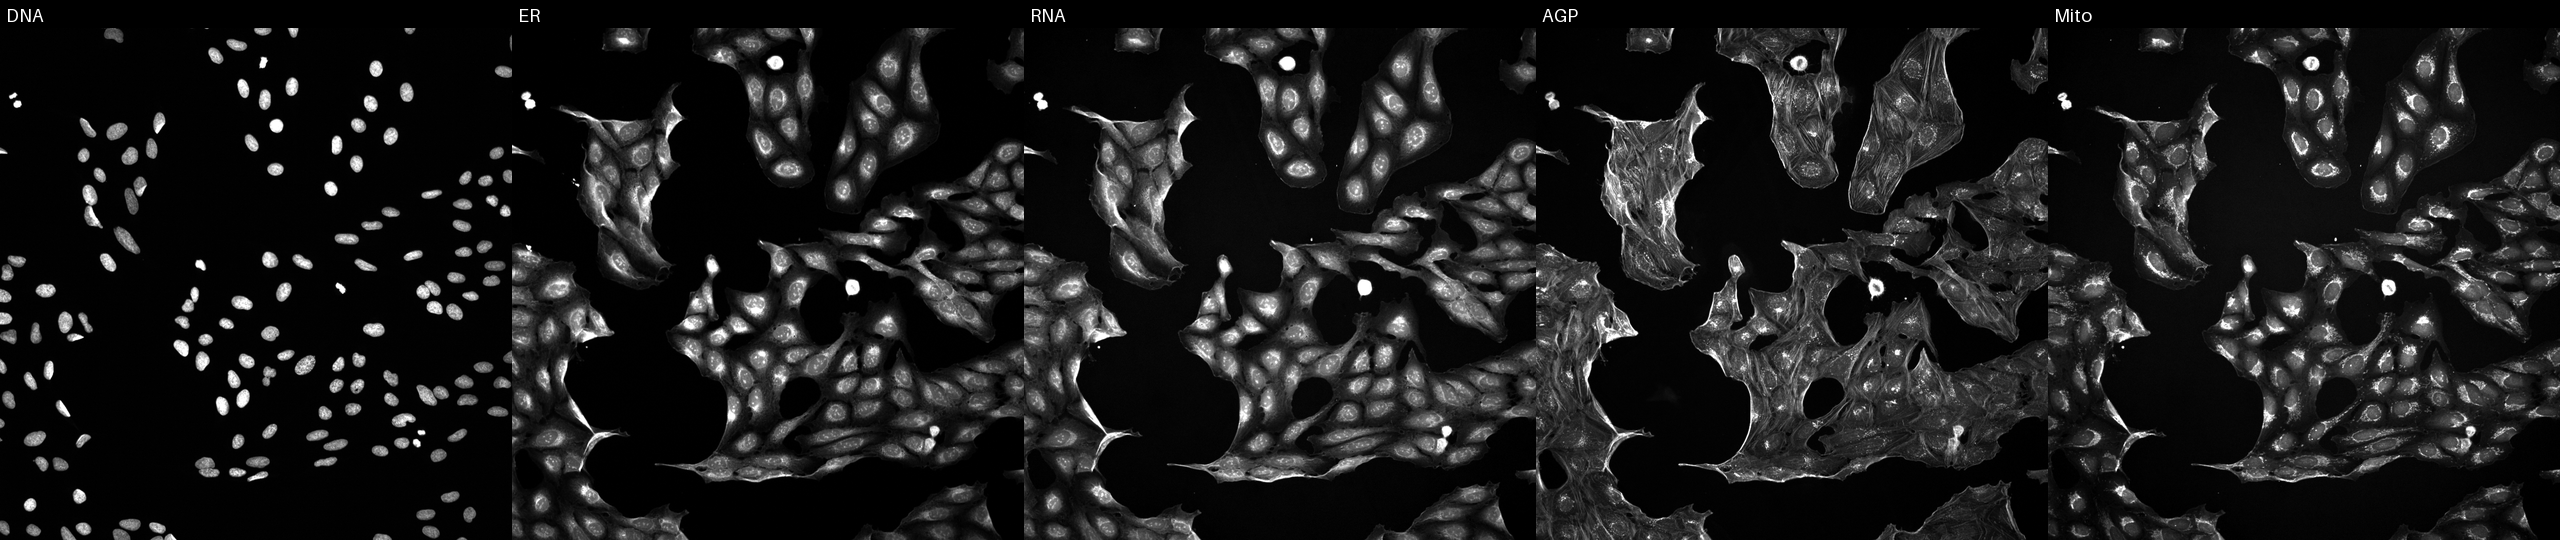
High-content fluorescence microscopy (Cell Painting). Cell line: U2OS. Perturbation: exposed to a small-molecule compound (InChIKey WLBUICQBNZXIDJ-UHFFFAOYSA-N) [SMILES: NNC(=O)CSc1nc2scc(-c3ccccc3)c2c(=O)n1-c1ccccc1]. From left to right: DNA (nuclei); ER (endoplasmic reticulum); RNA (nucleoli and cytoplasmic RNA); AGP (actin cytoskeleton, Golgi, and plasma membrane); Mito (mitochondria). Source 5, plate ACPJUM012, well A17.